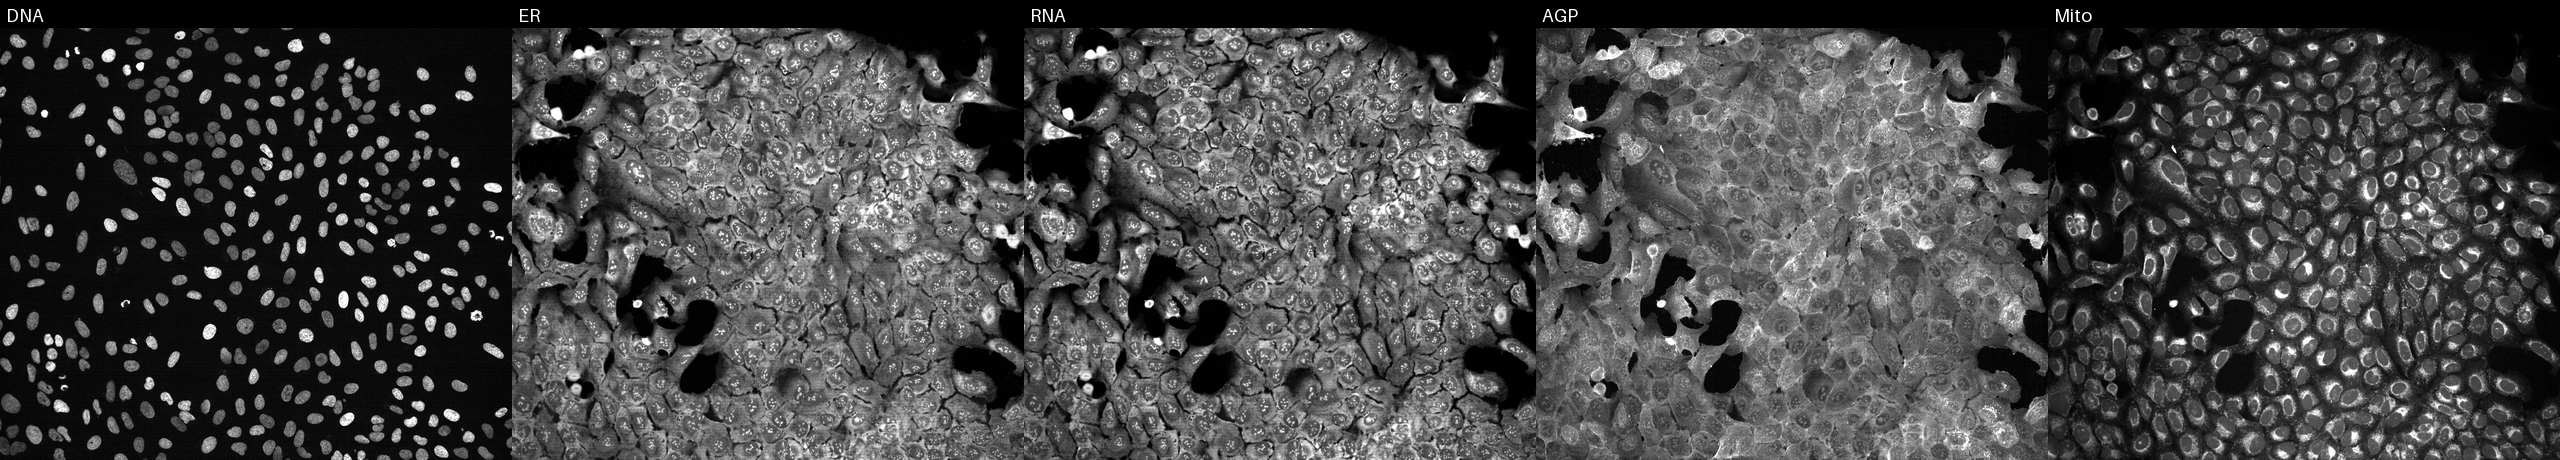
Five-channel Cell Painting image of U2OS cells CRISPR-edited to disrupt ATP5O. From left to right: DNA (nuclei); ER (endoplasmic reticulum); RNA (nucleoli and cytoplasmic RNA); AGP (actin cytoskeleton, Golgi, and plasma membrane); Mito (mitochondria).